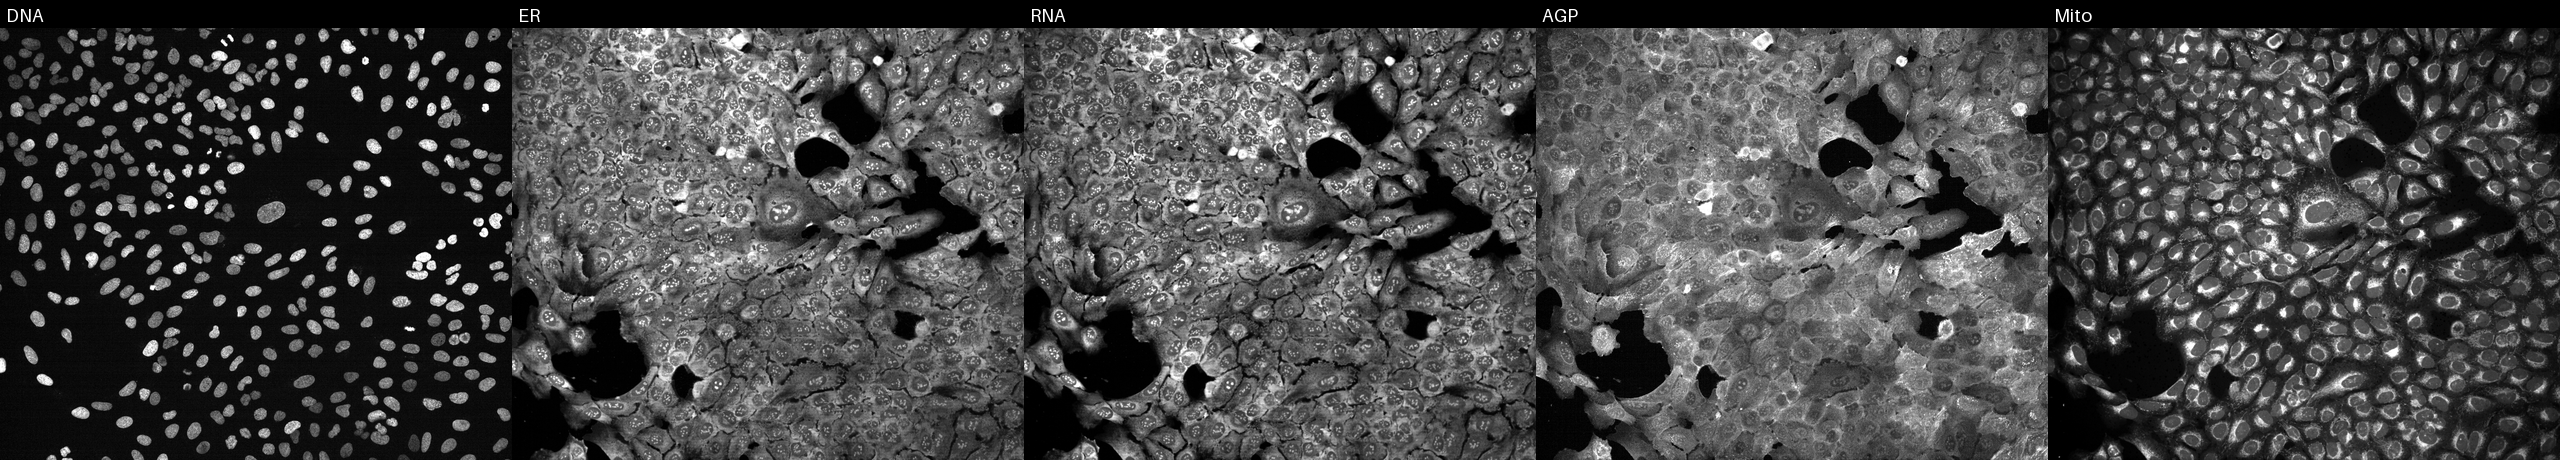
JUMP Cell Painting — CRISPR plate. U2OS cells with RAB22A knocked out by CRISPR. Panels show, left to right, DNA (nuclei); ER (endoplasmic reticulum); RNA (nucleoli and cytoplasmic RNA); AGP (actin cytoskeleton, Golgi, and plasma membrane); Mito (mitochondria). Source 13, plate CP-CC9-R2-02, well I14.